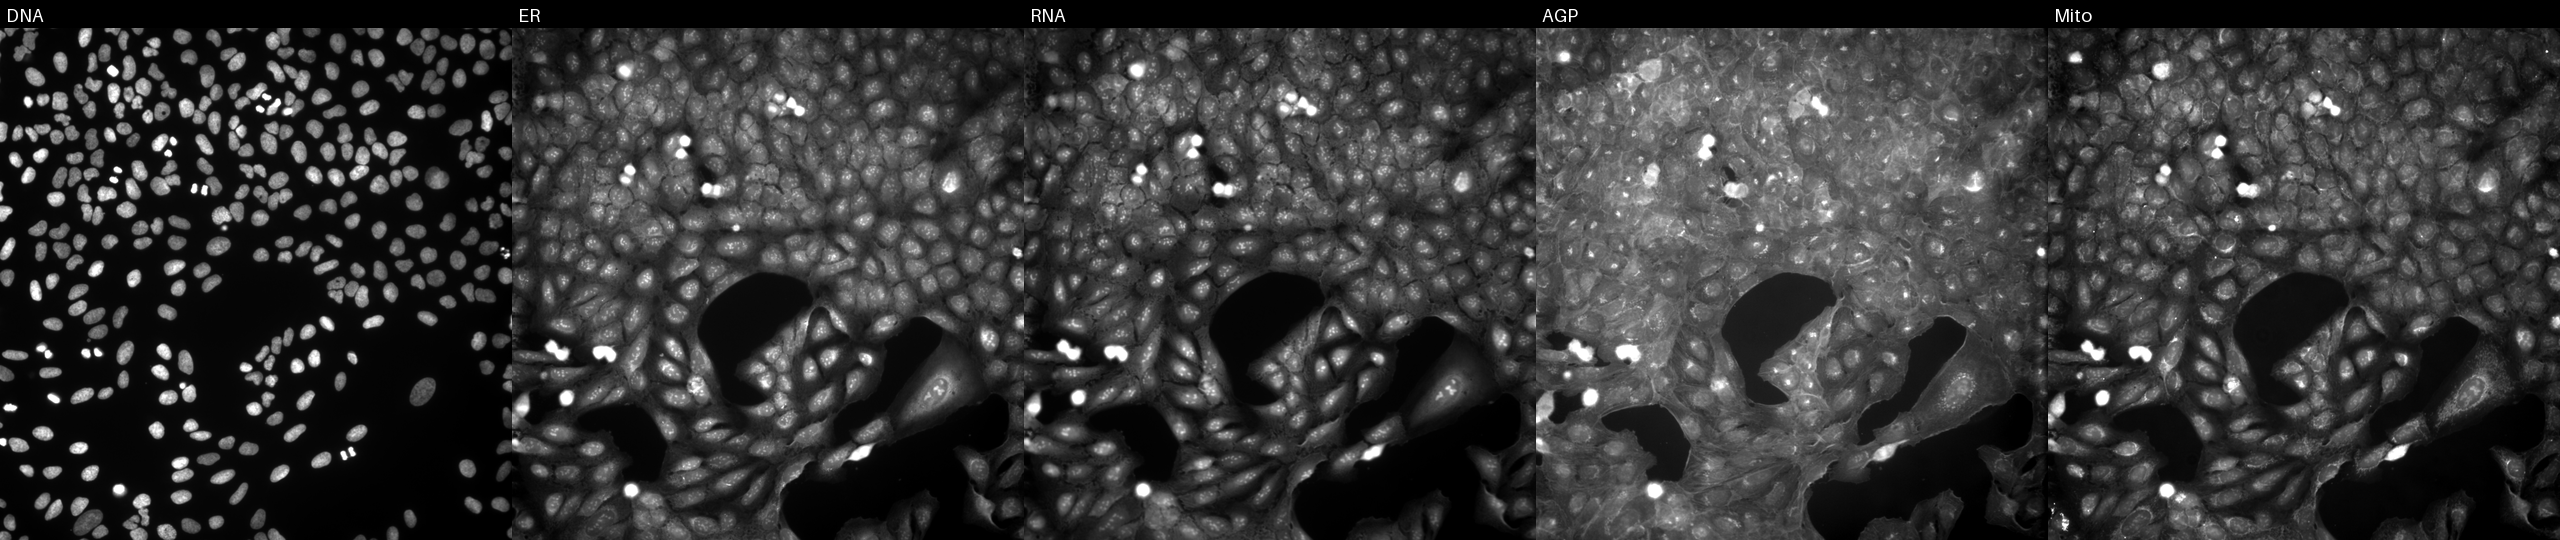
This image strip shows the five Cell Painting channels for a single field of U2OS cells perturbed with a small-molecule compound (InChIKey LDLKUNXNYVANLX-UHFFFAOYSA-N). Panels show, left to right, DNA, ER, RNA, AGP, and Mito.